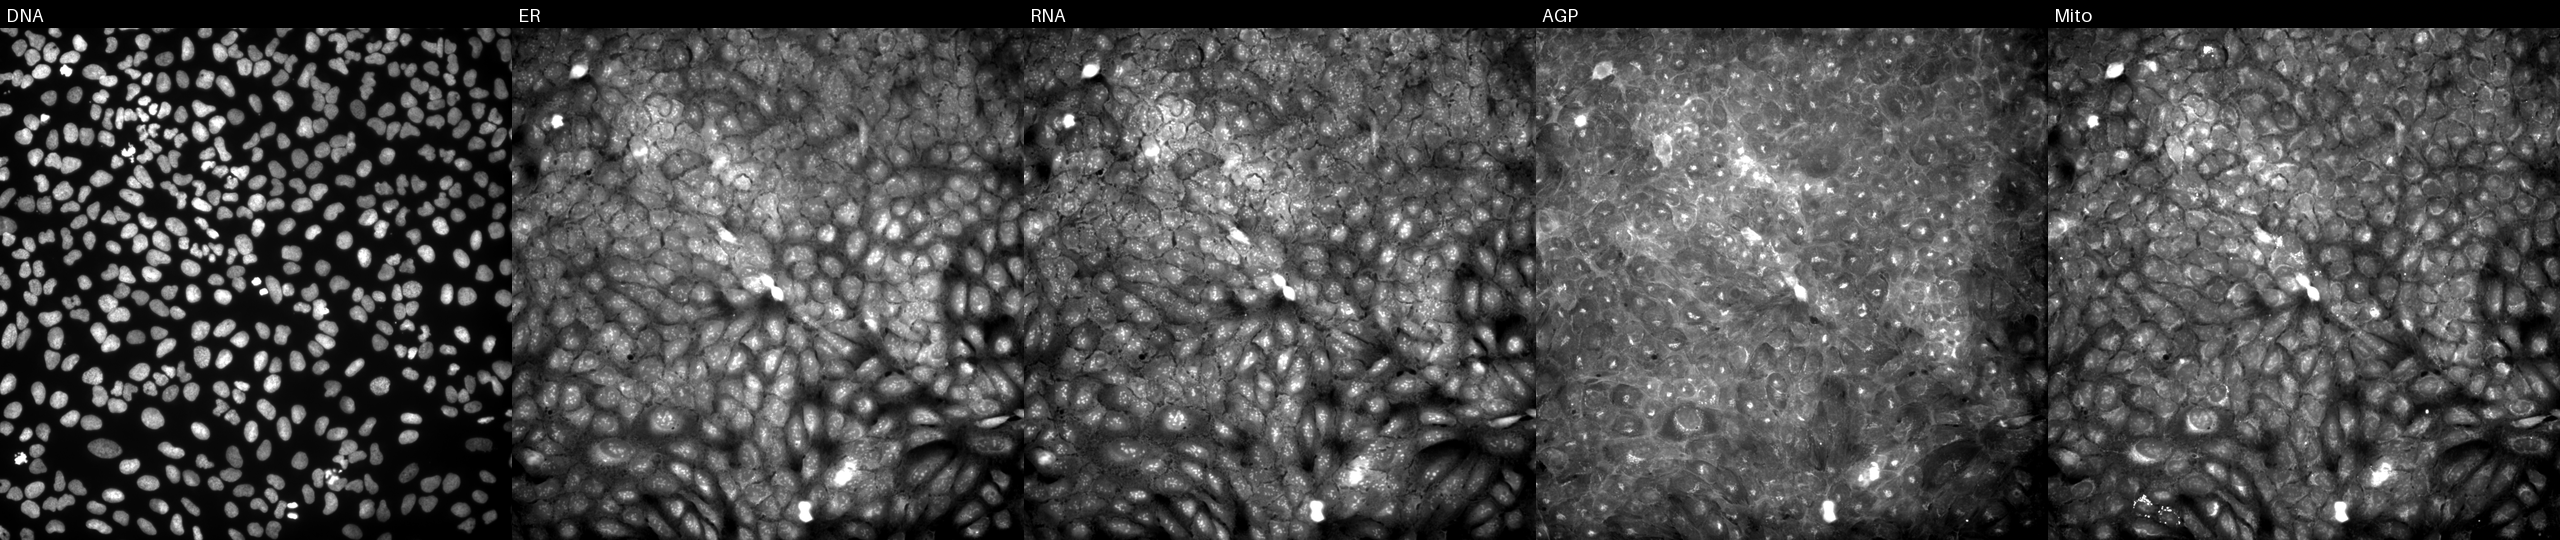
JUMP Cell Painting — COMPOUND plate. U2OS cells exposed to a small-molecule compound (JUMP id JCP2022_086752). Panels show, left to right, DNA (nuclei); ER (endoplasmic reticulum); RNA (nucleoli and cytoplasmic RNA); AGP (actin cytoskeleton, Golgi, and plasma membrane); Mito (mitochondria).